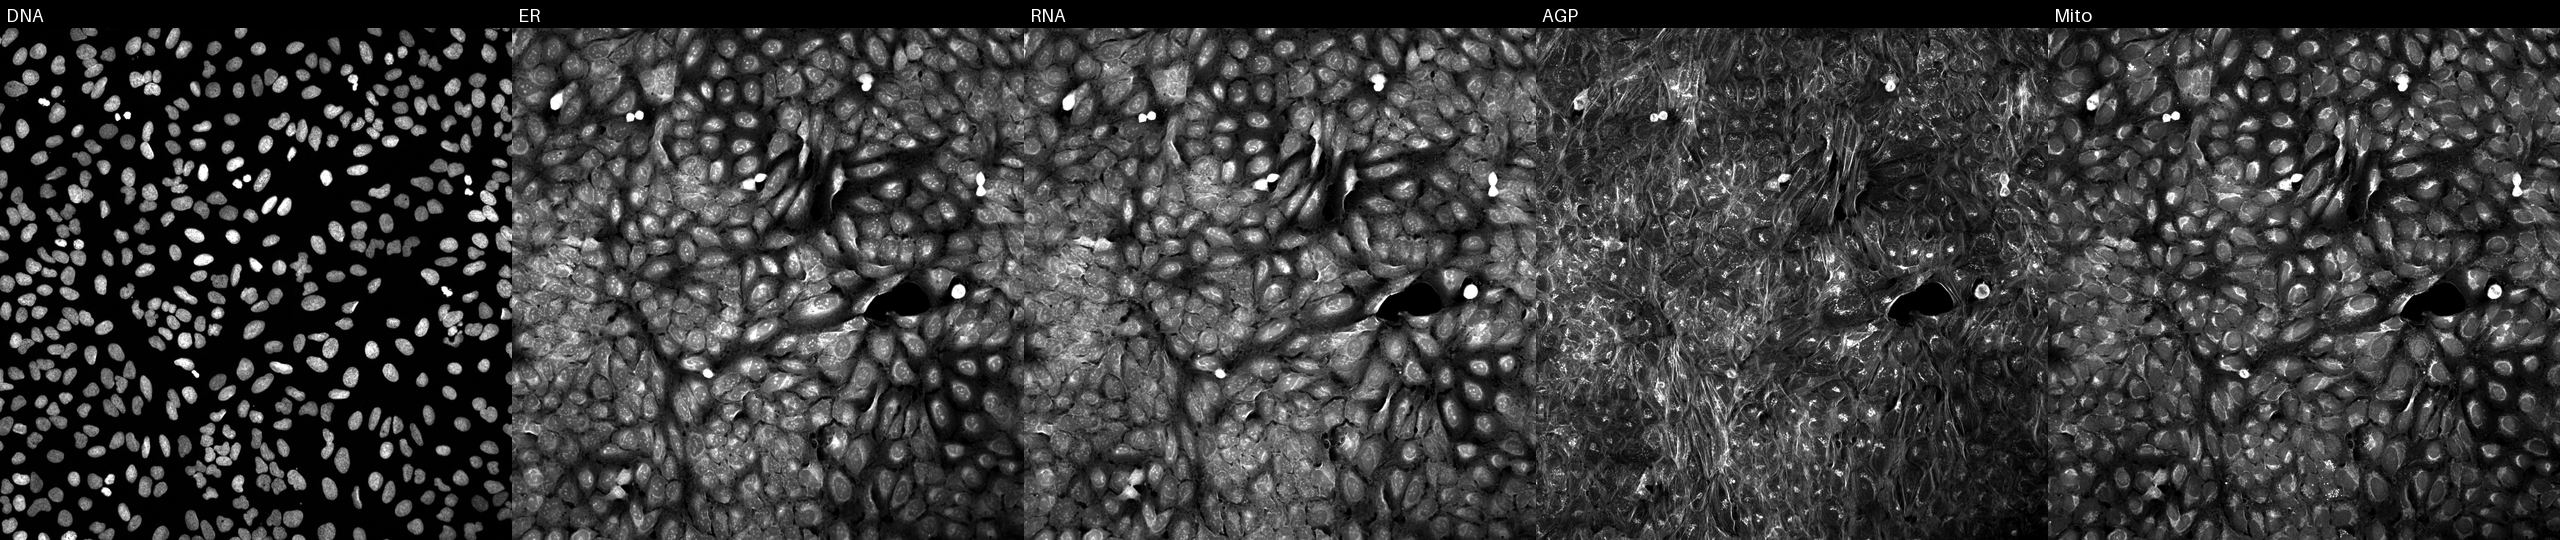
The five panels, left to right, show Hoechst 33342, concanavalin A, SYTO 14, phalloidin and WGA, MitoTracker. U2OS osteosarcoma cells exposed to a small-molecule compound. Cell Painting assay, JUMP-CP dataset.